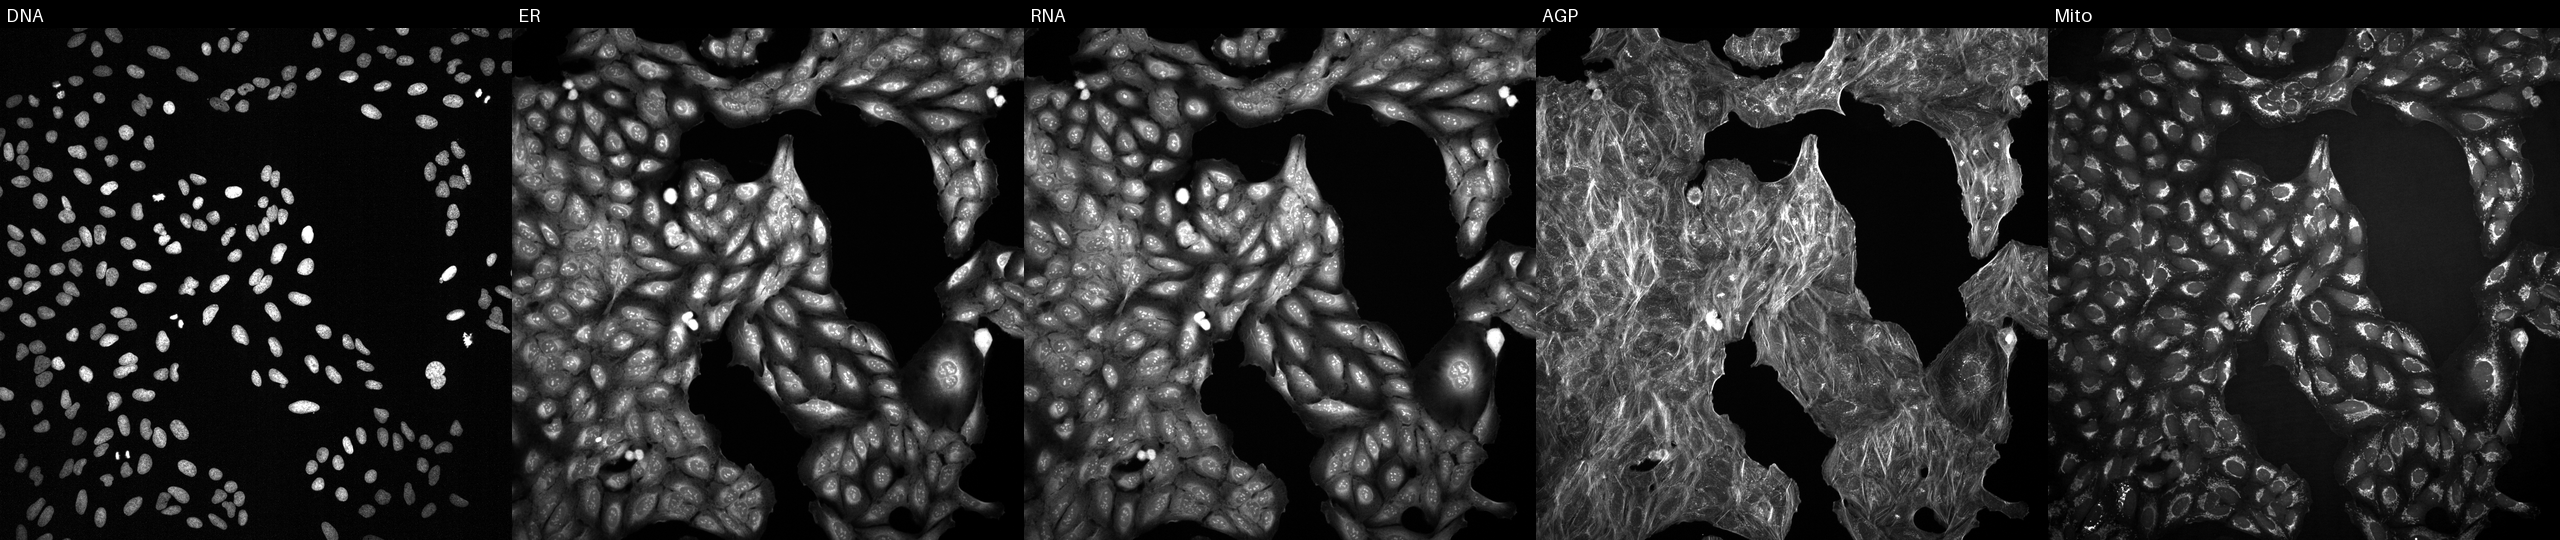
This image strip shows the five Cell Painting channels for a single field of U2OS cells exposed to DMSO alone as a negative control. Panels show, left to right, DNA, ER, RNA, AGP, and Mito.